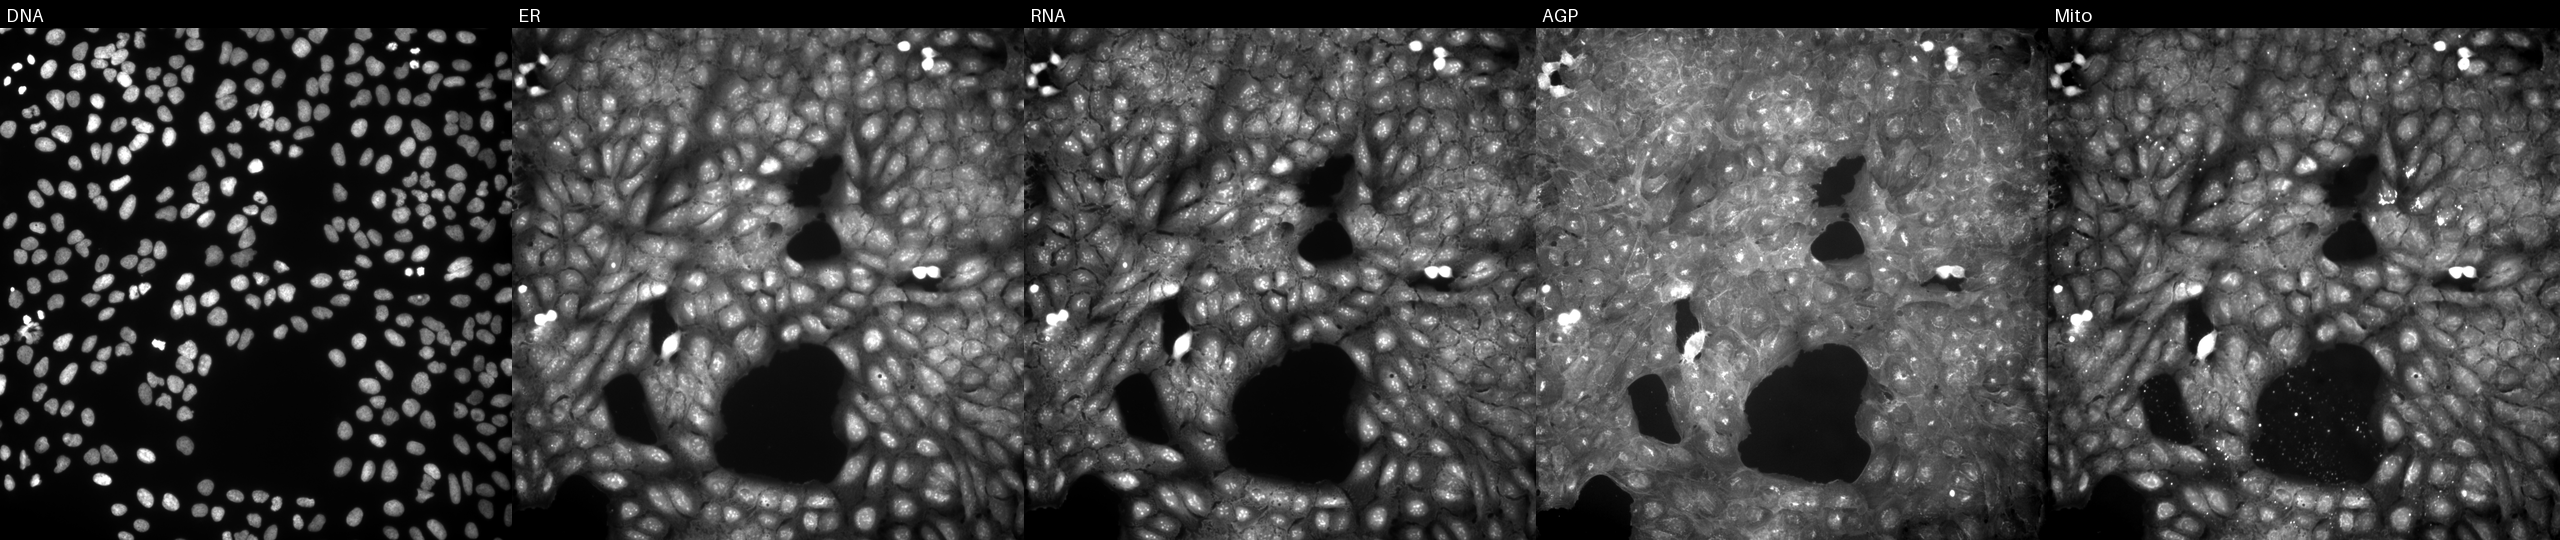
Channels (left→right): Hoechst 33342, concanavalin A, SYTO 14, phalloidin and WGA, MitoTracker. U2OS osteosarcoma cells treated with a small-molecule compound (InChIKey ISXGYQZVJVNFNR-UHFFFAOYSA-N) (JUMP id JCP2022_037209). Cell Painting assay, JUMP-CP dataset. Source 9, plate GR00003382, well K27.